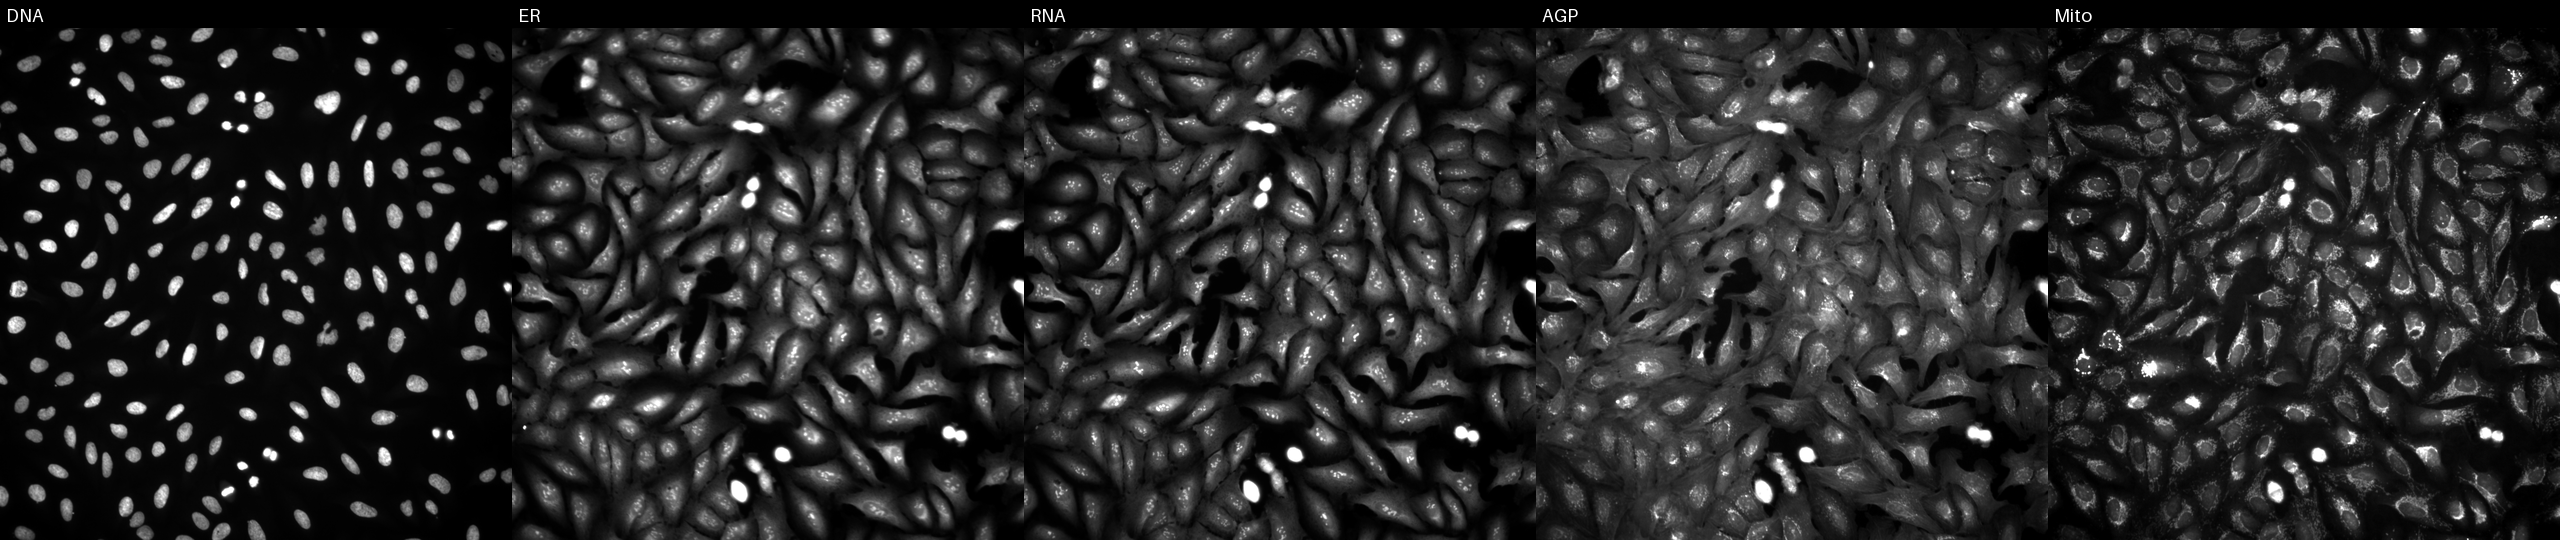
This image strip shows the five Cell Painting channels for a single field of U2OS cells with HSPA14 overexpressed (ORF) (JUMP id JCP2022_903043). The five panels, left to right, show DNA, ER, RNA, AGP, and Mito. Source 4, plate BR00124787, well F01.